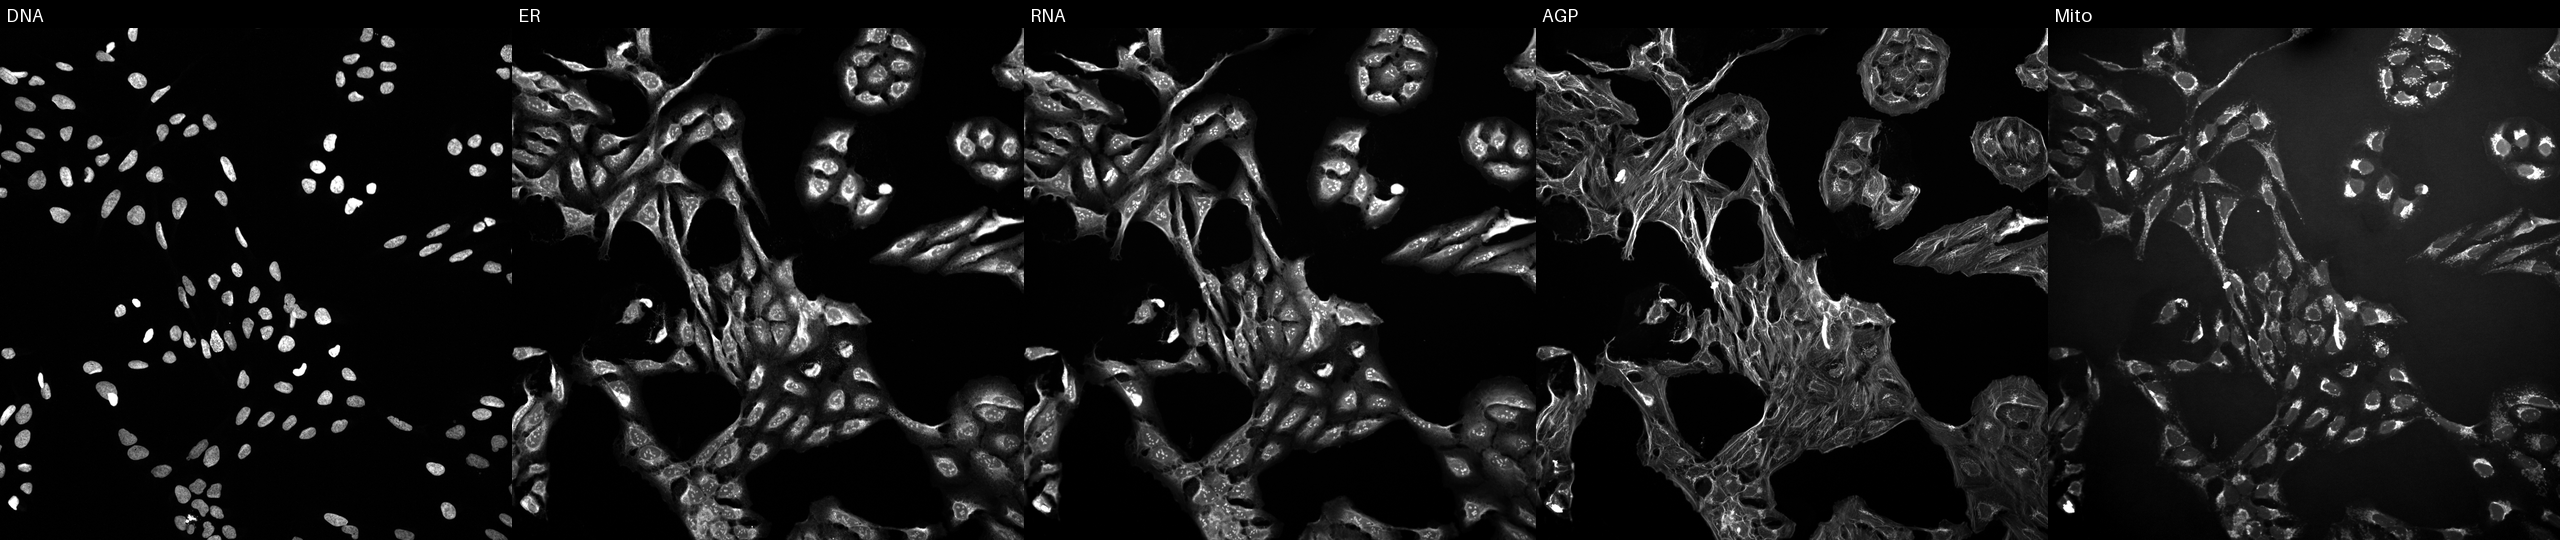
Five-channel Cell Painting image of U2OS cells perturbed with a small-molecule compound (JUMP id JCP2022_079617). Panels show, left to right, DNA, ER, RNA, AGP, and Mito.